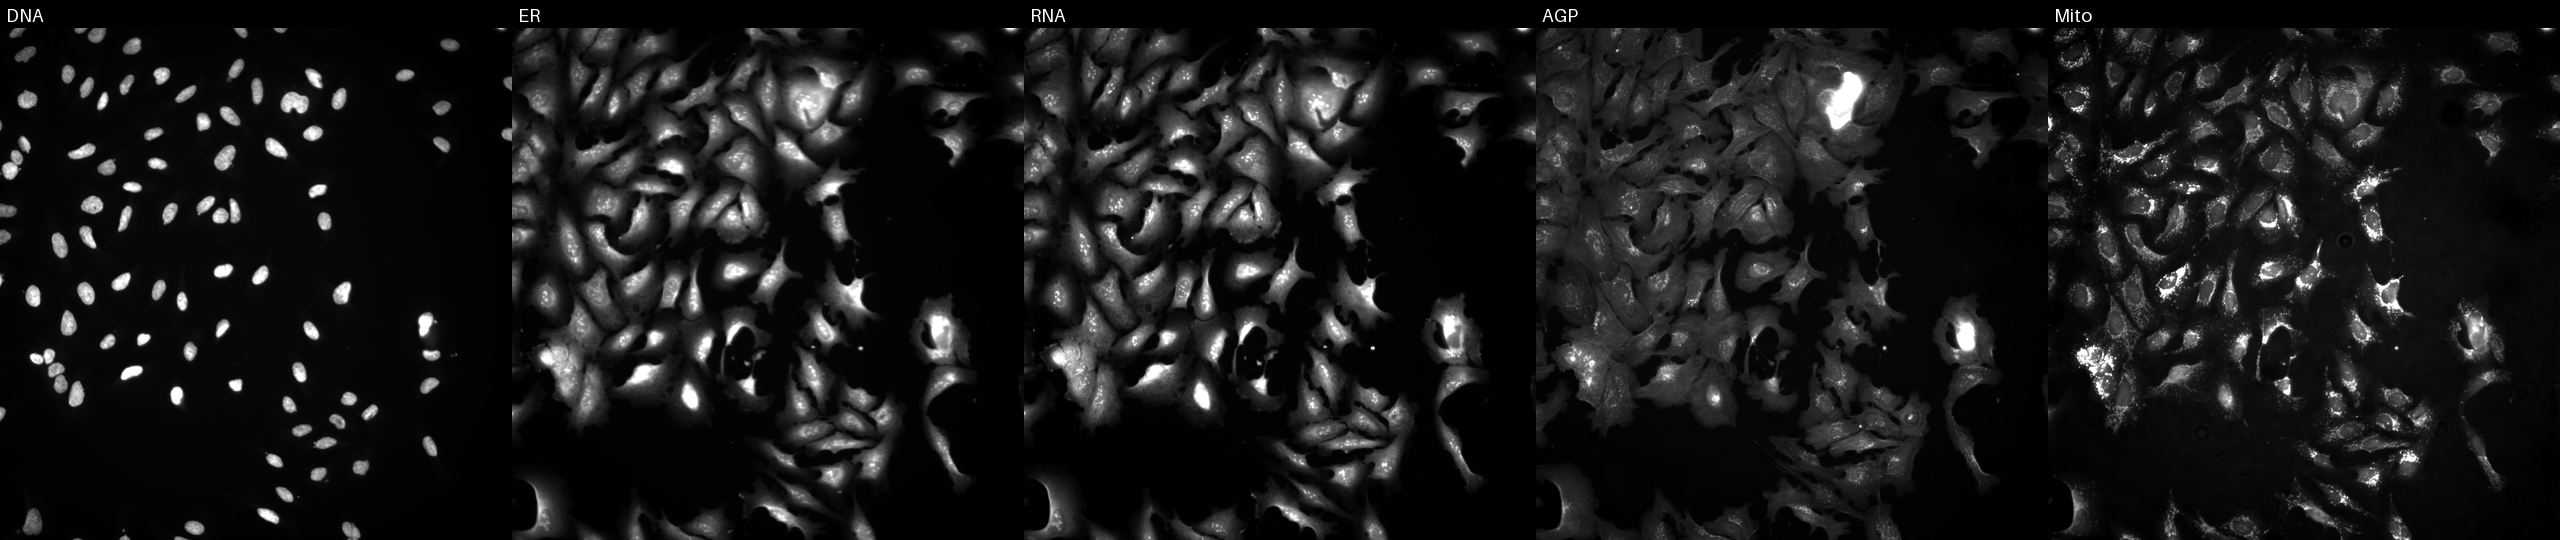
Five-channel Cell Painting image of U2OS cells overexpressing AK4 via ORF transduction. Panels show, left to right, DNA, ER, RNA, AGP, and Mito. Source 4, plate BR00123945, well G01.